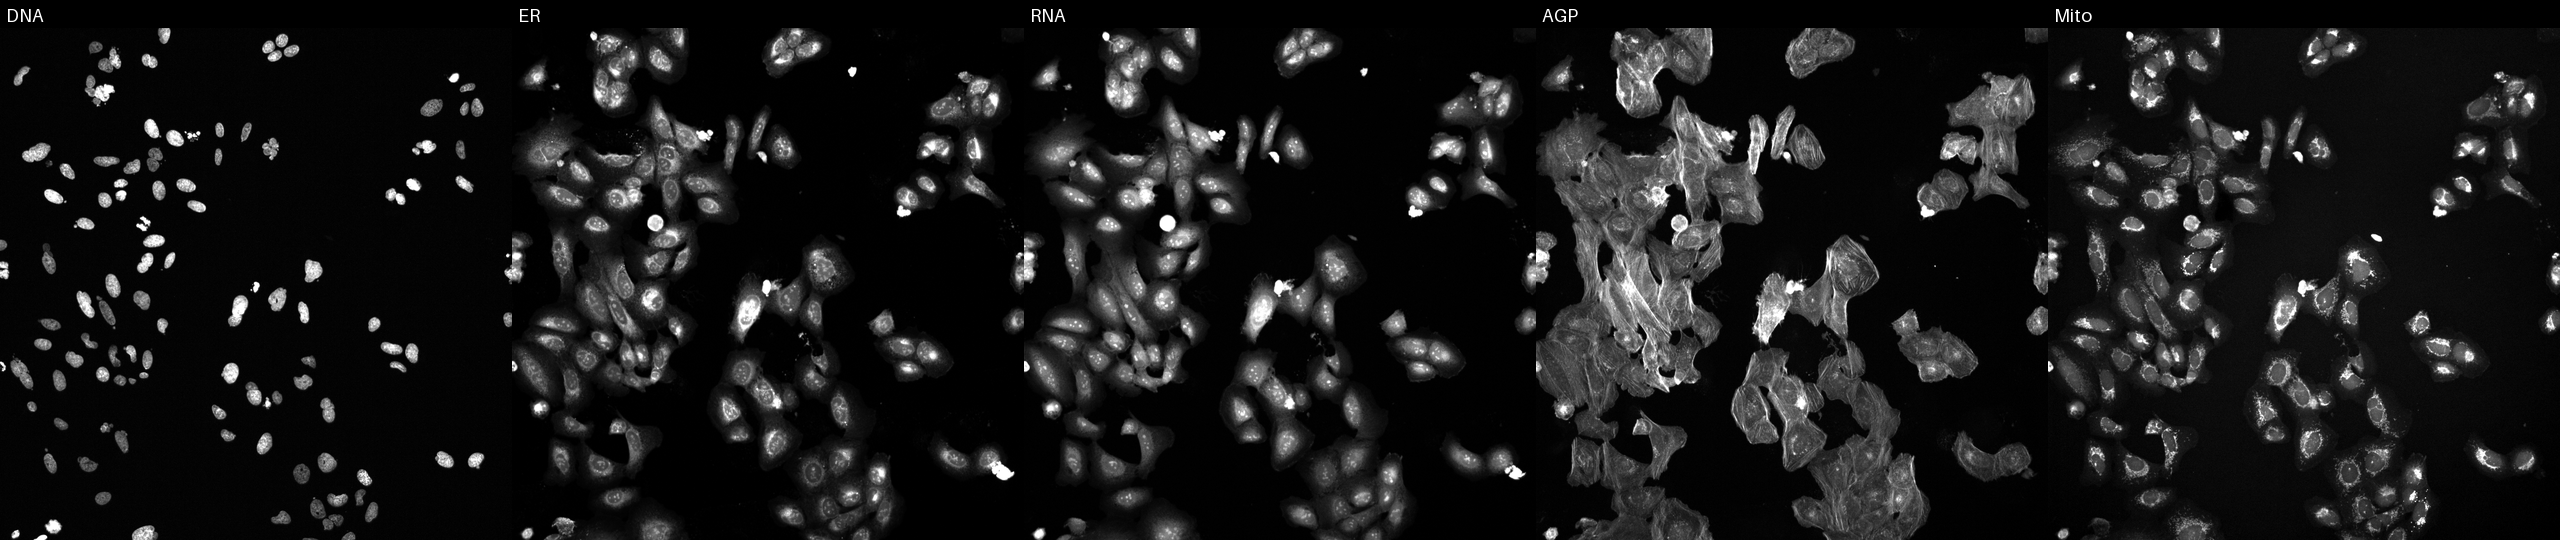
JUMP Cell Painting — COMPOUND plate. U2OS cells perturbed with a small-molecule compound. From left to right: DNA (nuclei); ER (endoplasmic reticulum); RNA (nucleoli and cytoplasmic RNA); AGP (actin cytoskeleton, Golgi, and plasma membrane); Mito (mitochondria). Source 6, plate 110000293083, well N07.